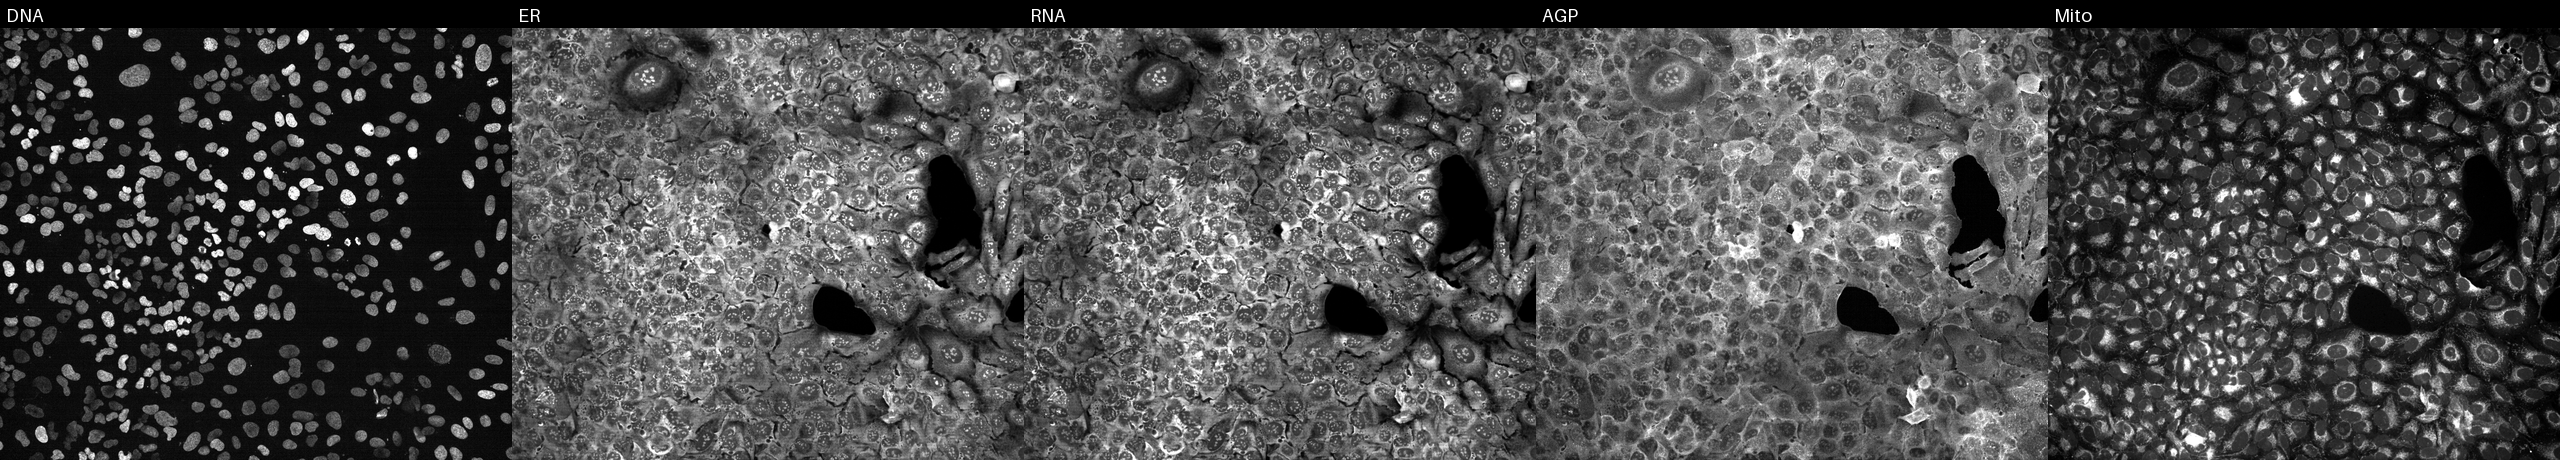
Five-channel Cell Painting image of U2OS cells with SGSH knocked out by CRISPR (JUMP id JCP2022_806314). Panels show, left to right, DNA (nuclei); ER (endoplasmic reticulum); RNA (nucleoli and cytoplasmic RNA); AGP (actin cytoskeleton, Golgi, and plasma membrane); Mito (mitochondria). Source 13, plate CP-CC9-R3-01, well A14.